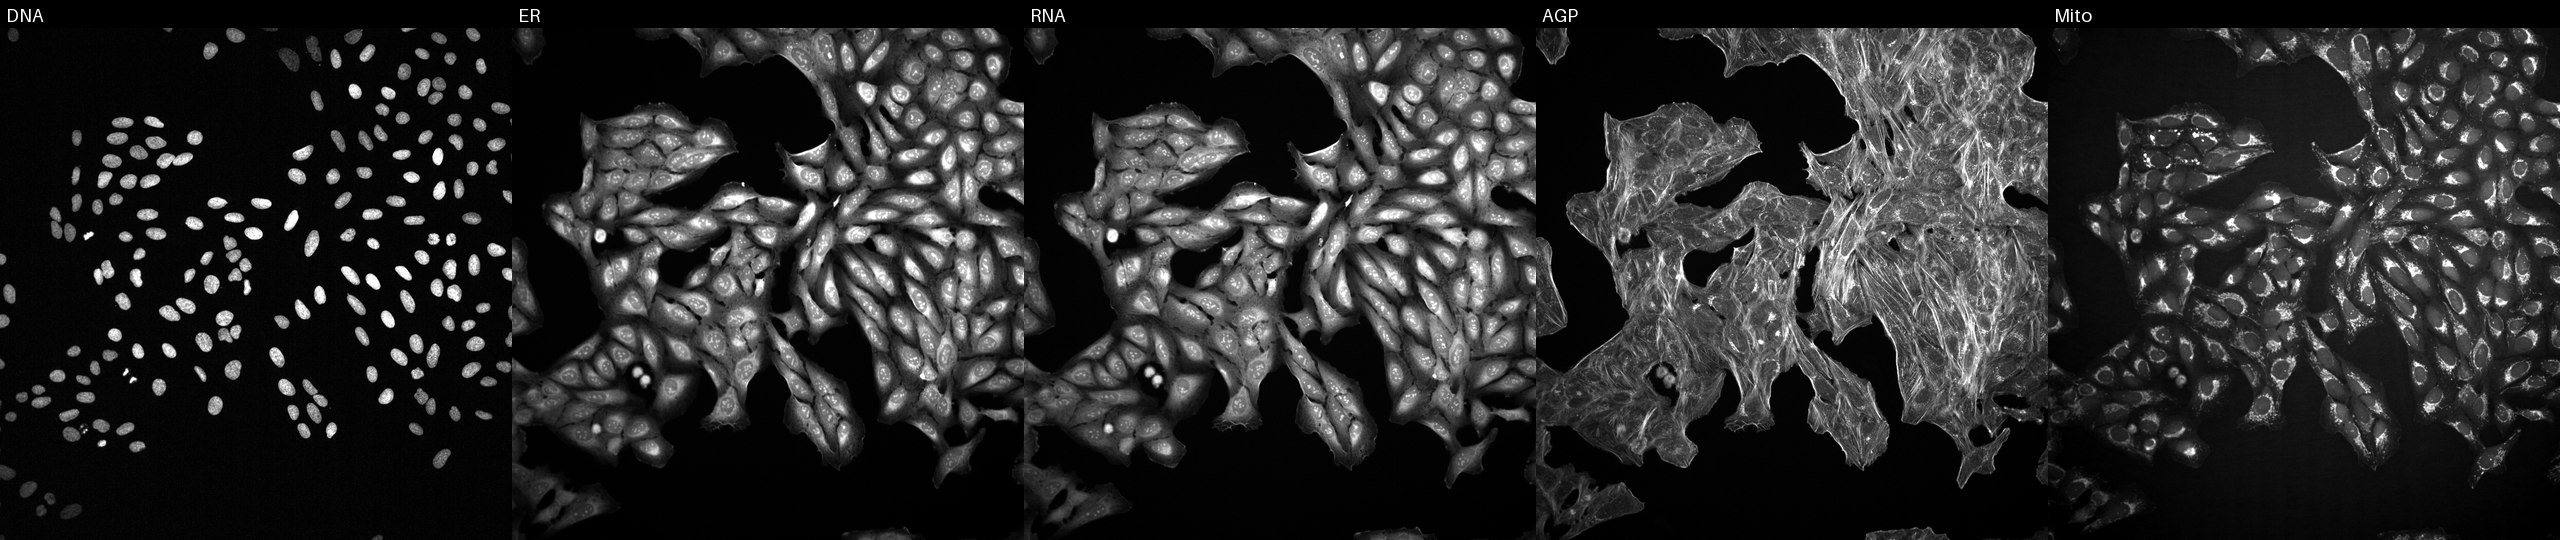
JUMP Cell Painting — COMPOUND plate. U2OS cells exposed to a small-molecule compound (InChIKey MZXCDMTWVZGWPP-UHFFFAOYSA-N). The five panels, left to right, show DNA, ER, RNA, AGP, and Mito.